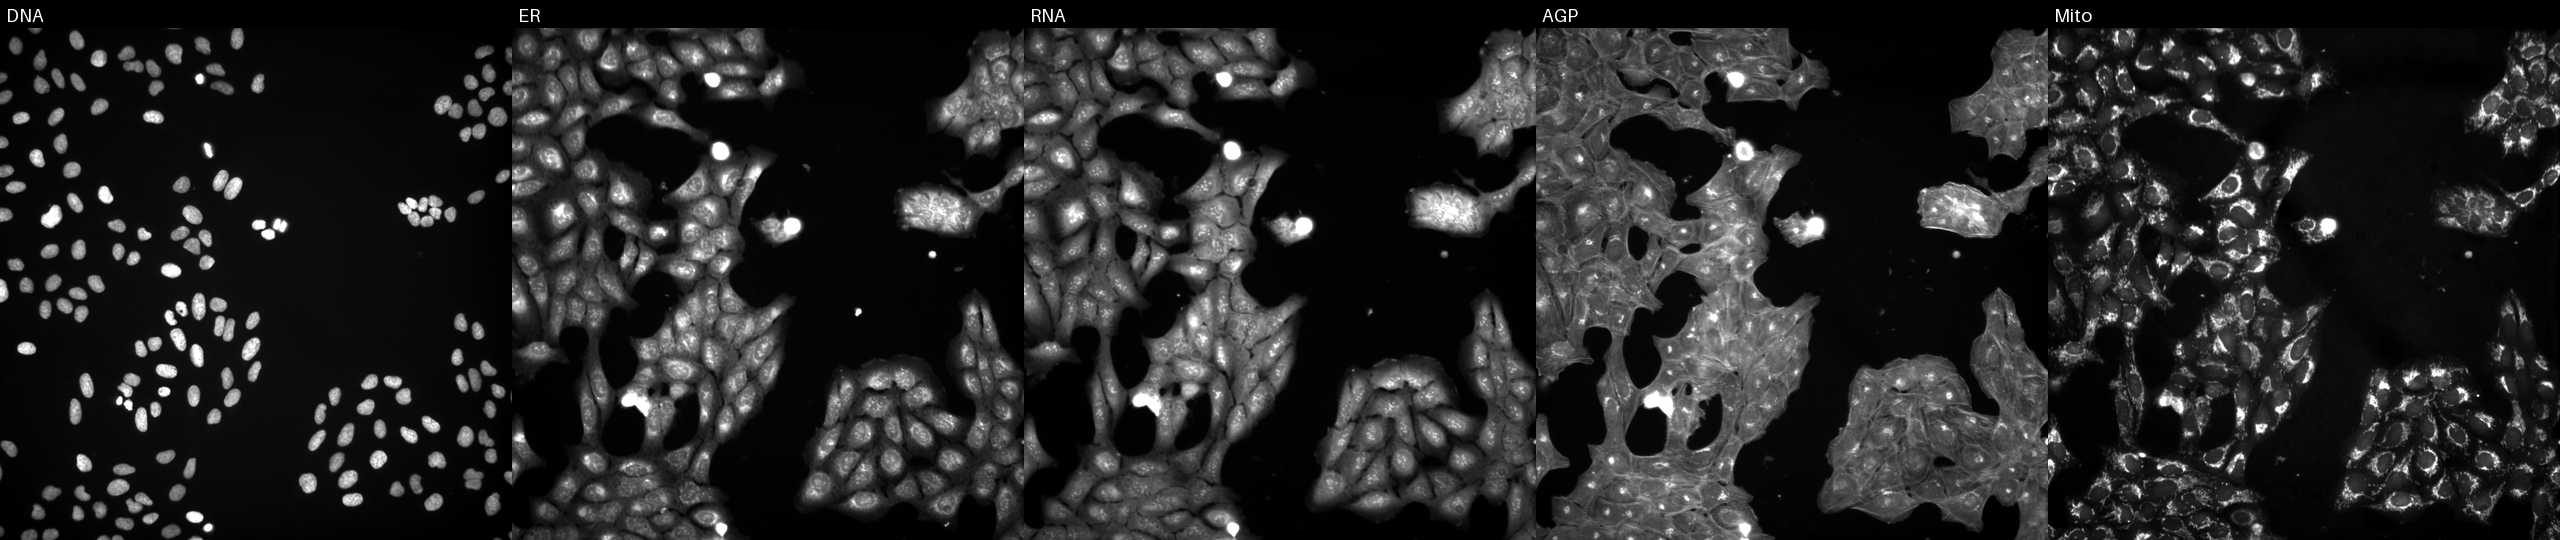
JUMP Cell Painting — TARGET2 plate. U2OS cells exposed to a small-molecule compound (InChIKey TYNLGDBUJLVSMA-UHFFFAOYSA-N) [SMILES: CC(=O)Oc1cccc2c1C(=O)c1c(OC(C)=O)cc(C(=O)O)cc1C2=O]. From left to right: Hoechst 33342, concanavalin A, SYTO 14, phalloidin and WGA, MitoTracker.